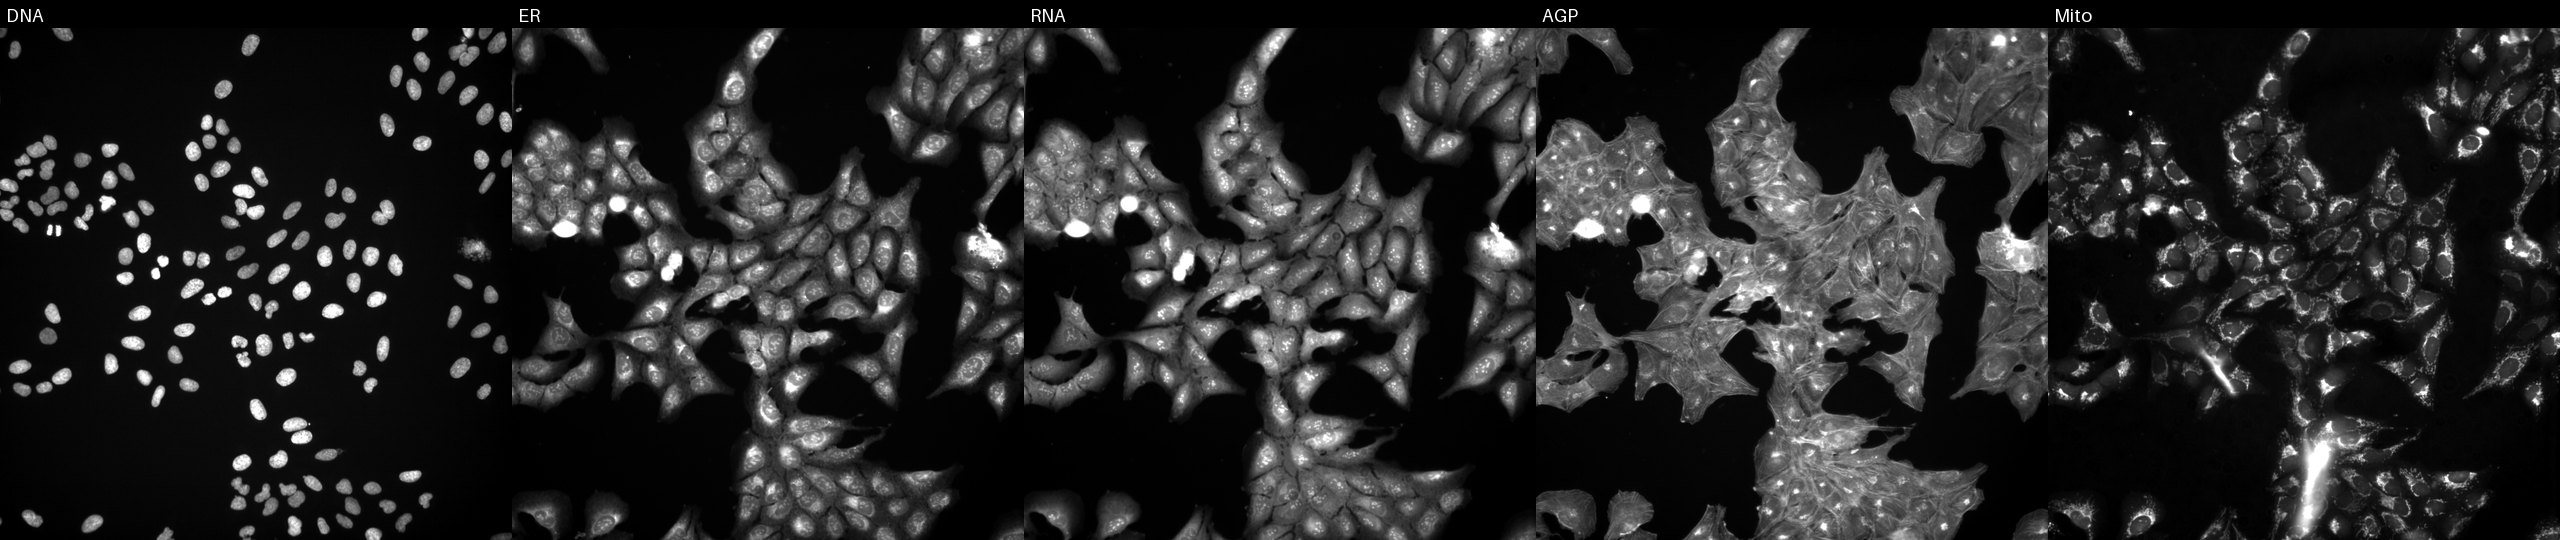
Five-channel Cell Painting image of U2OS cells exposed to DMSO alone as a negative control. Panels show, left to right, Hoechst 33342, concanavalin A, SYTO 14, phalloidin and WGA, MitoTracker.